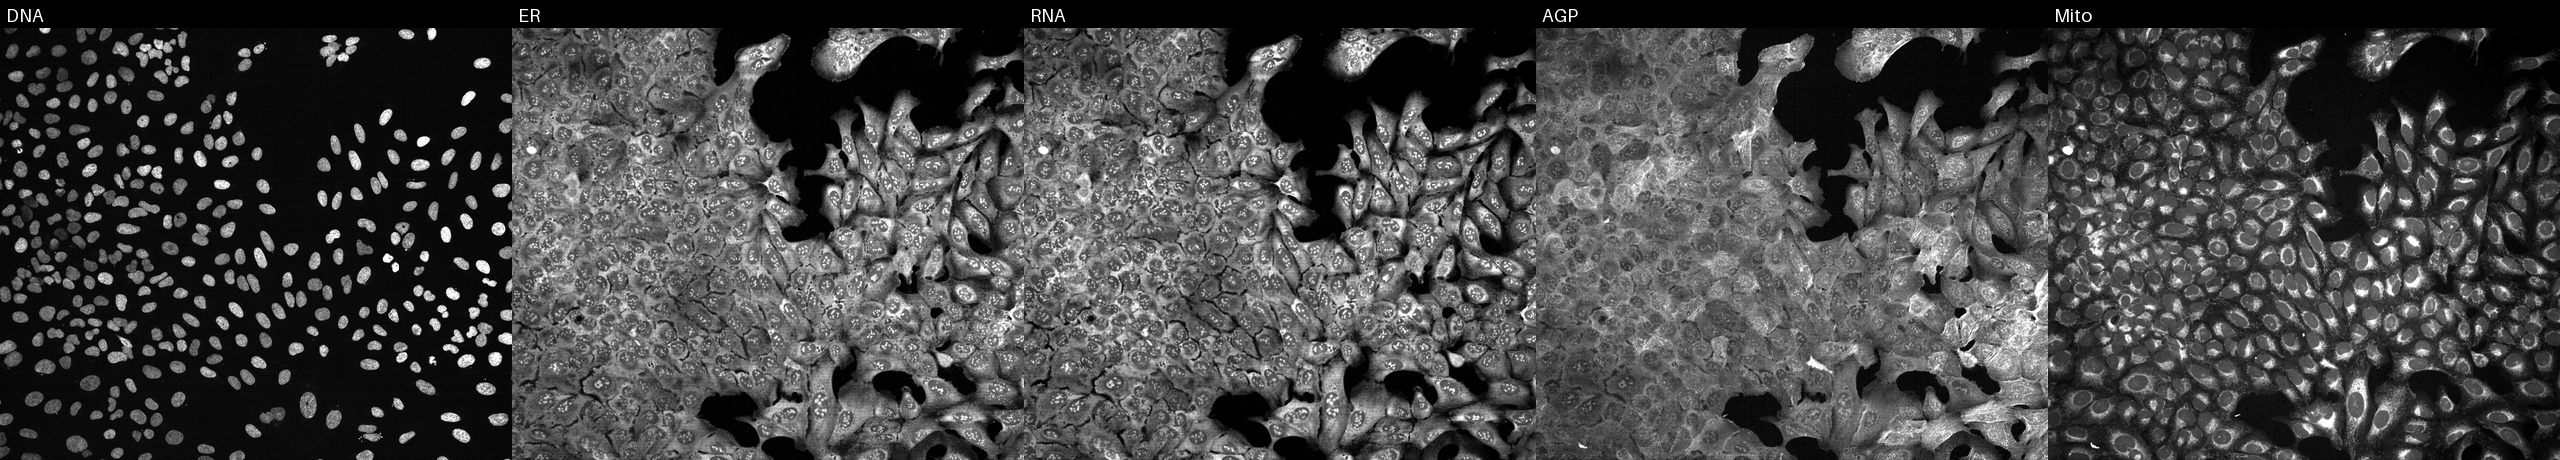
U2OS cells, Cell Painting assay, with ASNSD1 knocked out by CRISPR (JUMP id JCP2022_800651). Channels (left→right): Hoechst 33342, concanavalin A, SYTO 14, phalloidin and WGA, MitoTracker. Each panel is percentile-stretched 16-bit fluorescence.